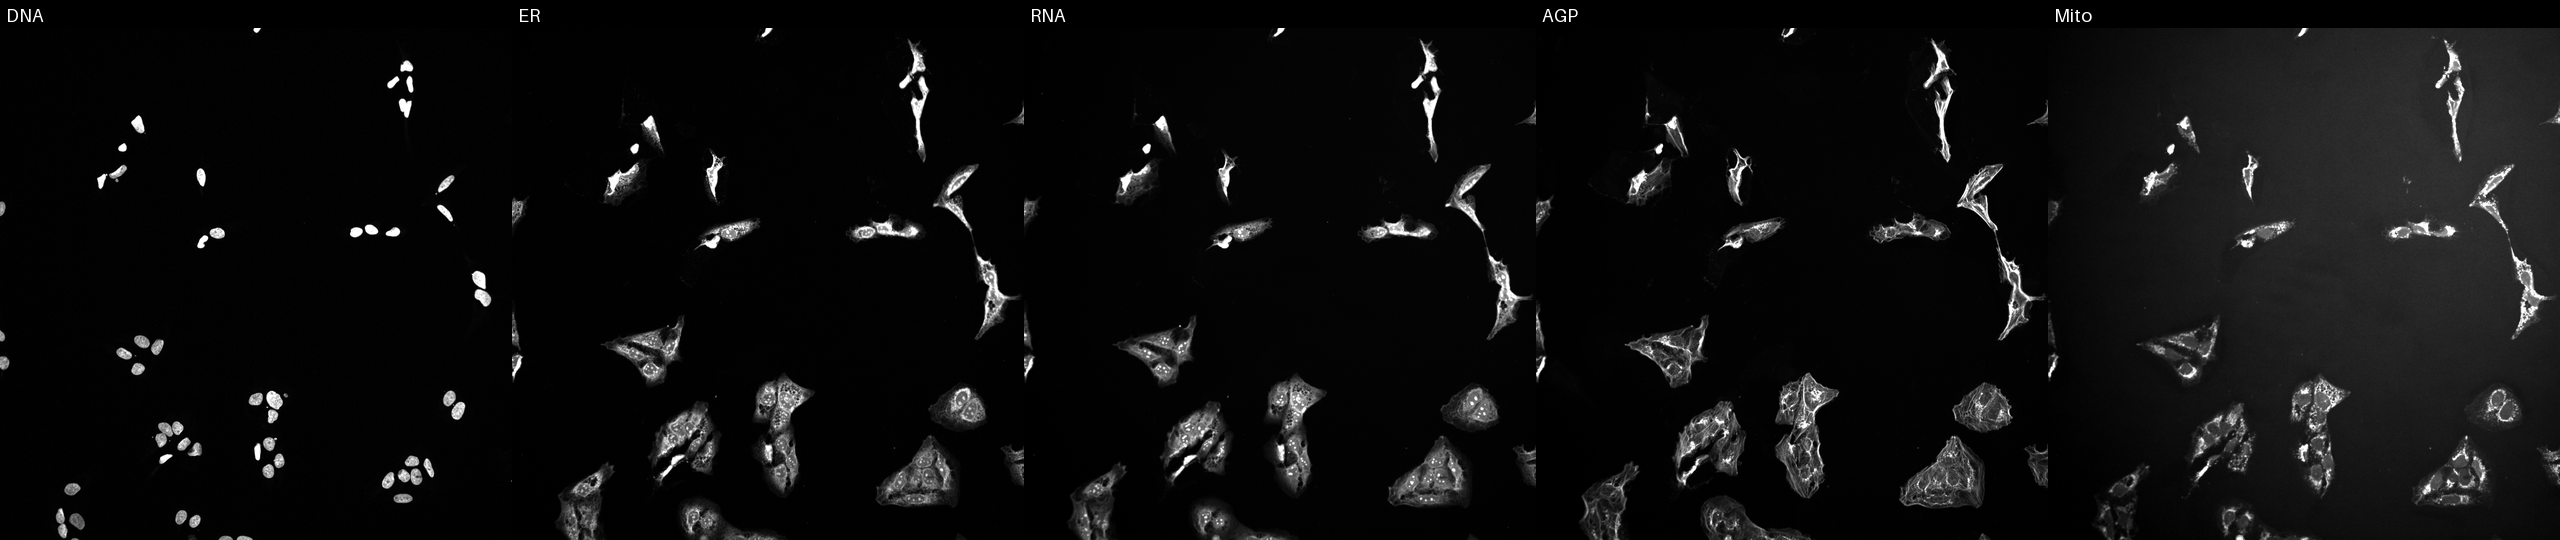
Panels show, left to right, Hoechst 33342, concanavalin A, SYTO 14, phalloidin and WGA, MitoTracker. U2OS osteosarcoma cells treated with a small-molecule compound (InChIKey SCELLOWTHJGVIC-UHFFFAOYSA-N). Cell Painting assay, JUMP-CP dataset. Source 10, plate Dest210726-160150, well J17.